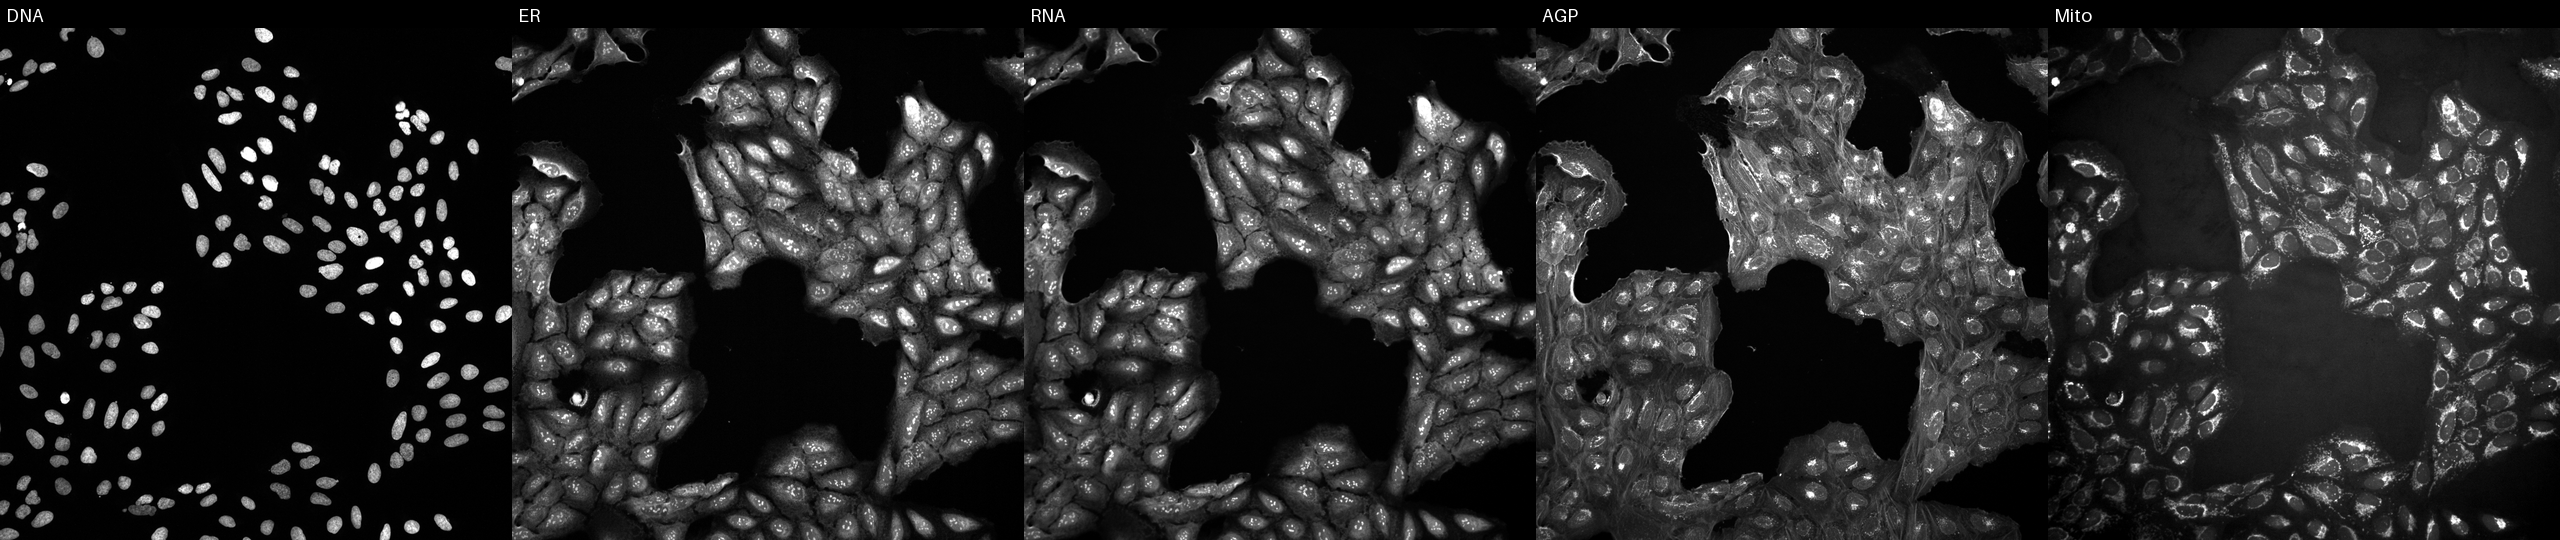
This image strip shows the five Cell Painting channels for a single field of U2OS cells exposed to a small-molecule compound (InChIKey NDEYYAPIOHAWEX-UHFFFAOYSA-N). From left to right: DNA, ER, RNA, AGP, and Mito.